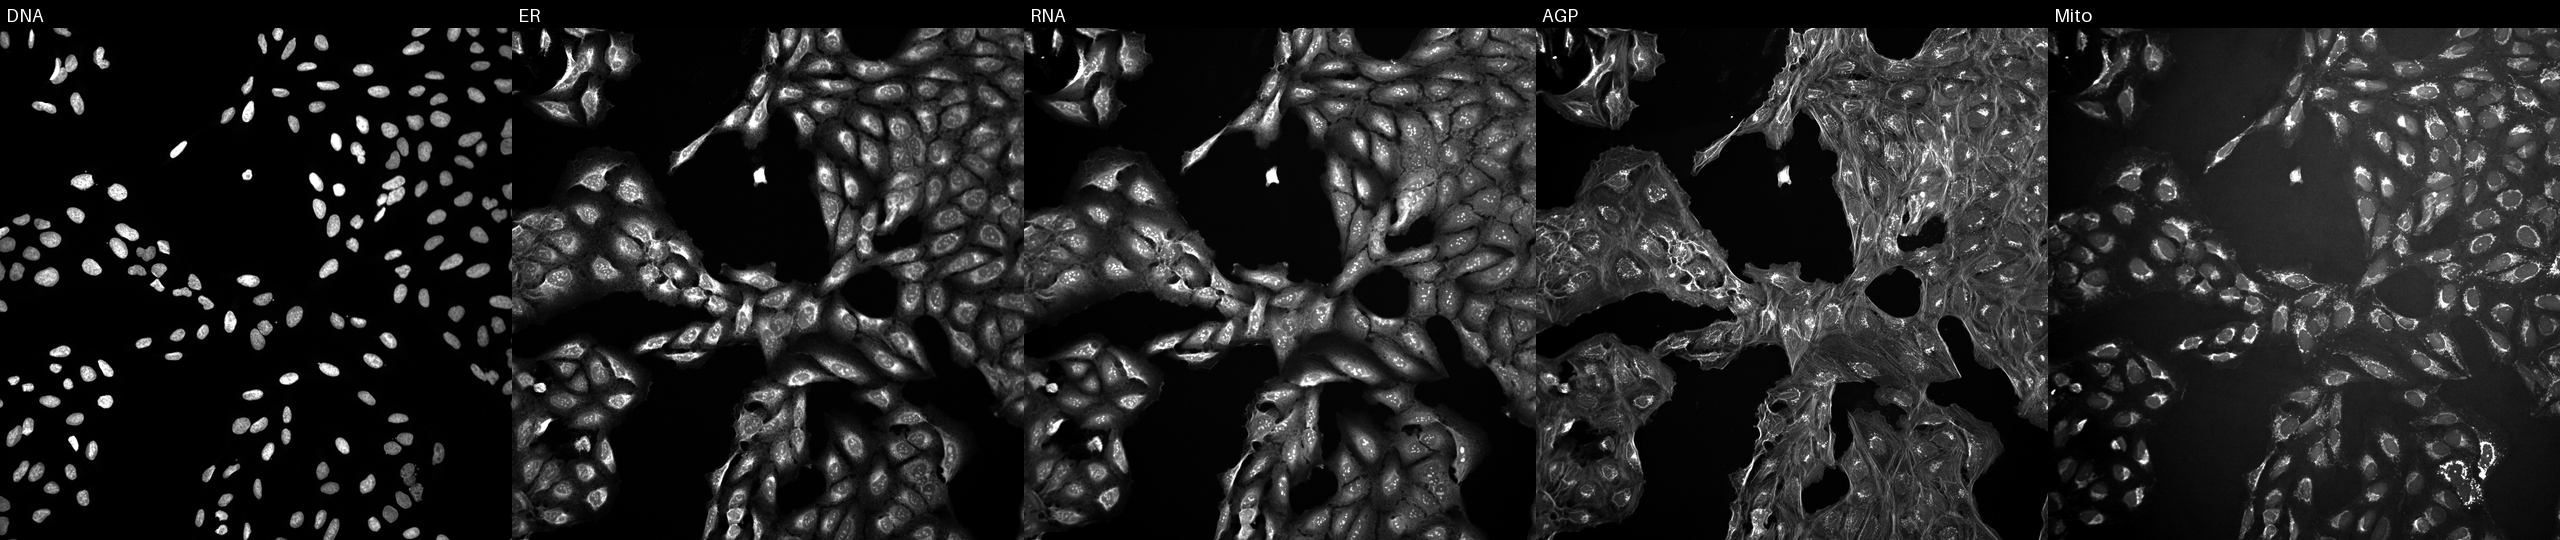
Channels (left→right): DNA (nuclei); ER (endoplasmic reticulum); RNA (nucleoli and cytoplasmic RNA); AGP (actin cytoskeleton, Golgi, and plasma membrane); Mito (mitochondria). U2OS osteosarcoma cells exposed to DMSO alone as a negative control. Cell Painting assay, JUMP-CP dataset. Source 10, plate Dest210531-152324, well G23.